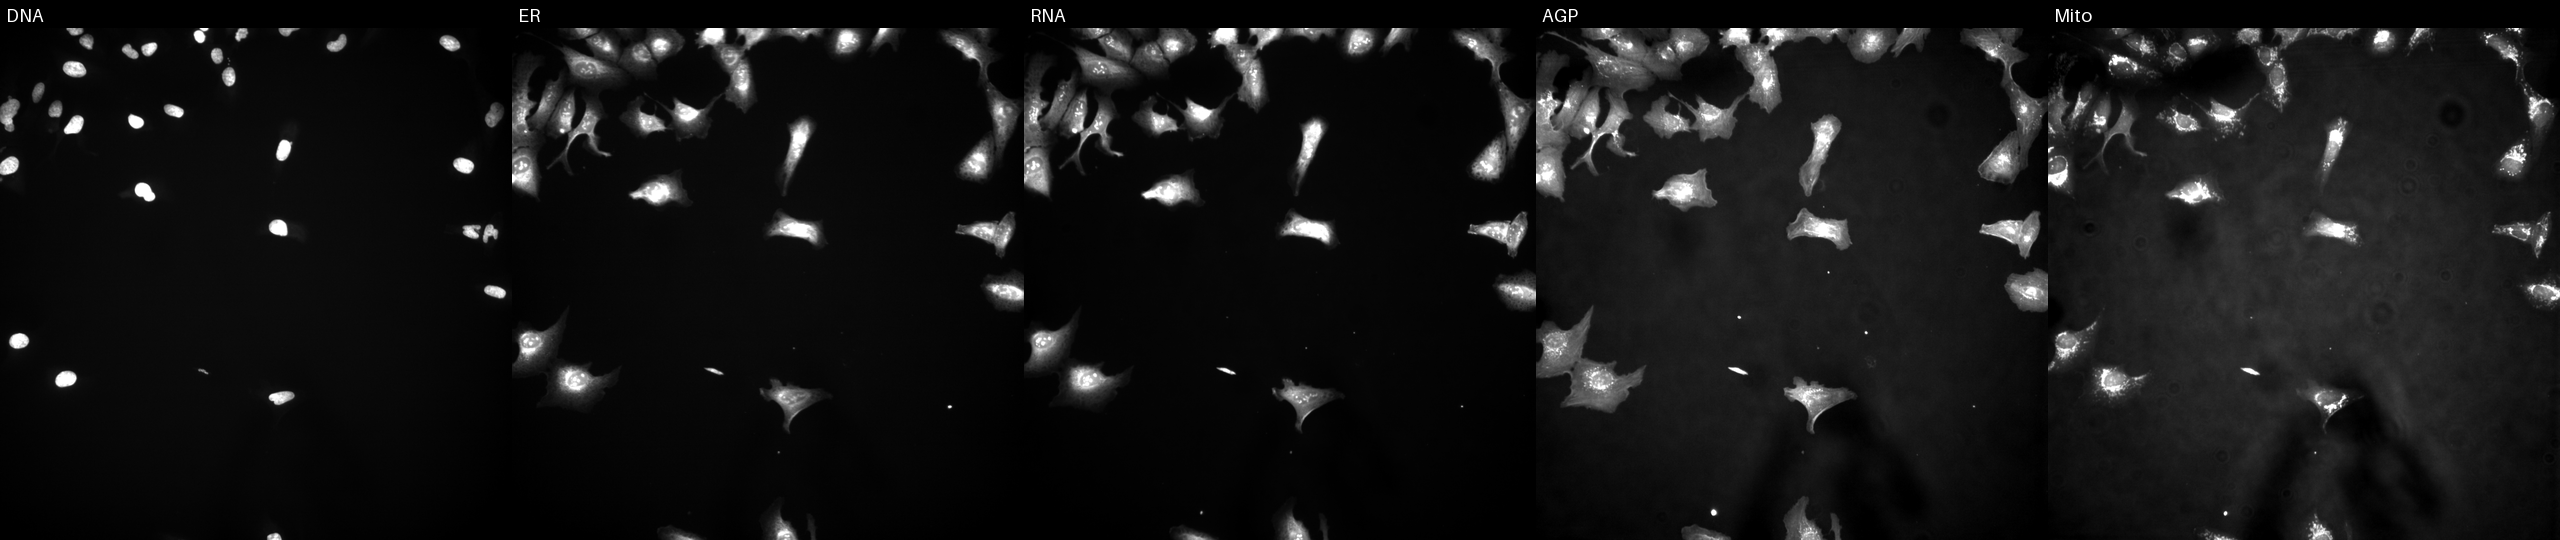
JUMP Cell Painting — ORF plate. U2OS cells overexpressing HSDL2 via ORF transduction. Panels show, left to right, Hoechst 33342, concanavalin A, SYTO 14, phalloidin and WGA, MitoTracker. Source 4, plate BR00121543, well H13.